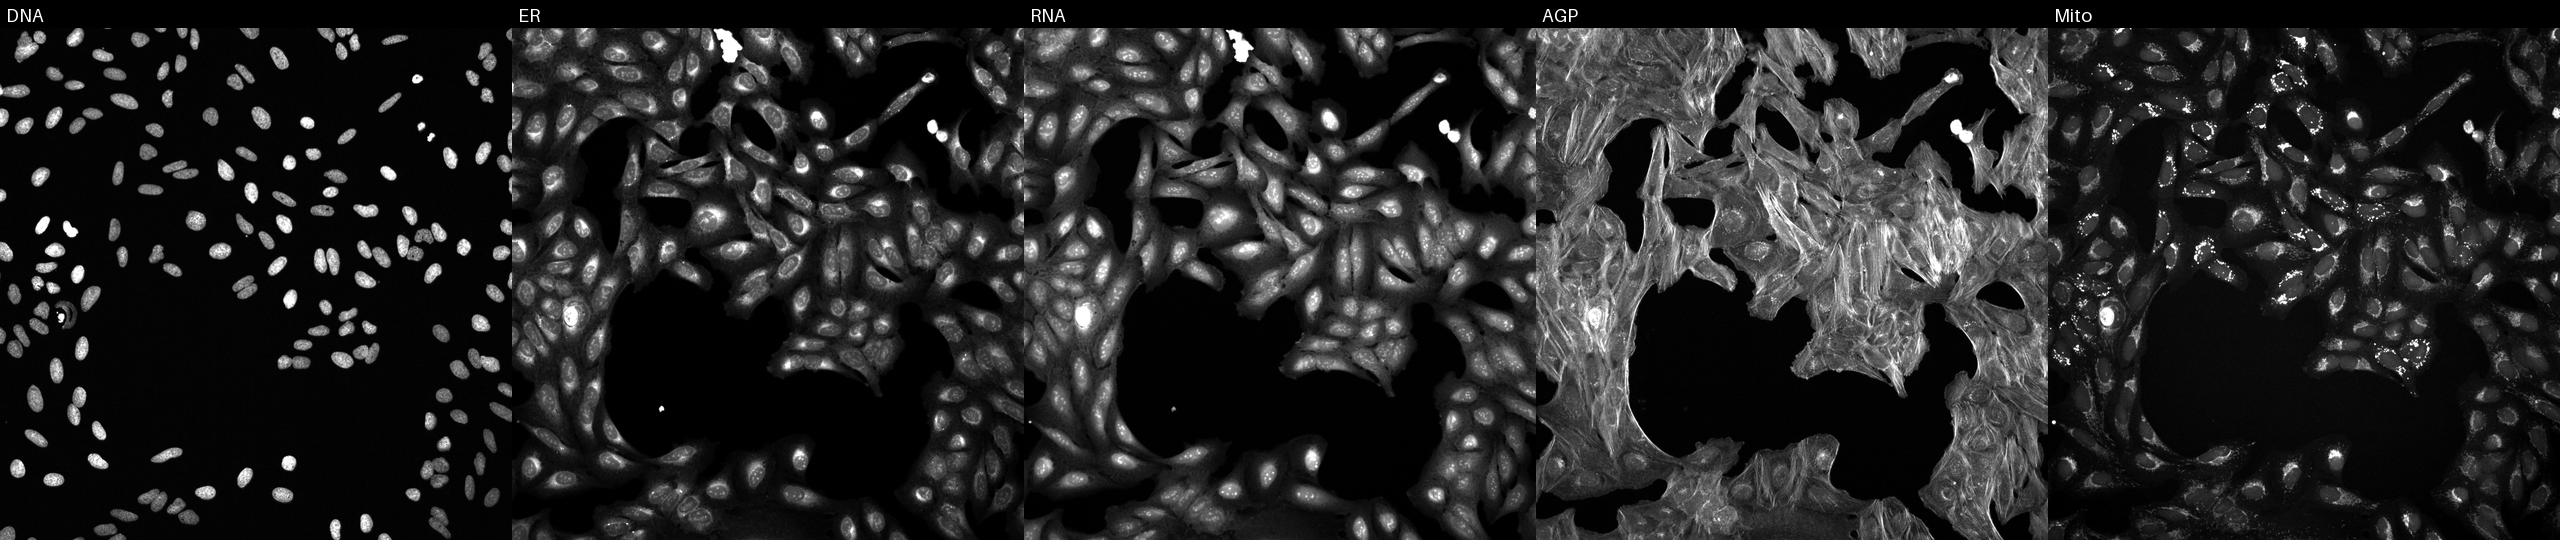
U2OS cells, Cell Painting assay, treated with DMSO vehicle only (negative control). The five panels, left to right, show Hoechst 33342, concanavalin A, SYTO 14, phalloidin and WGA, MitoTracker. Each panel is percentile-stretched 16-bit fluorescence. Source 6, plate 110000293081, well M03.